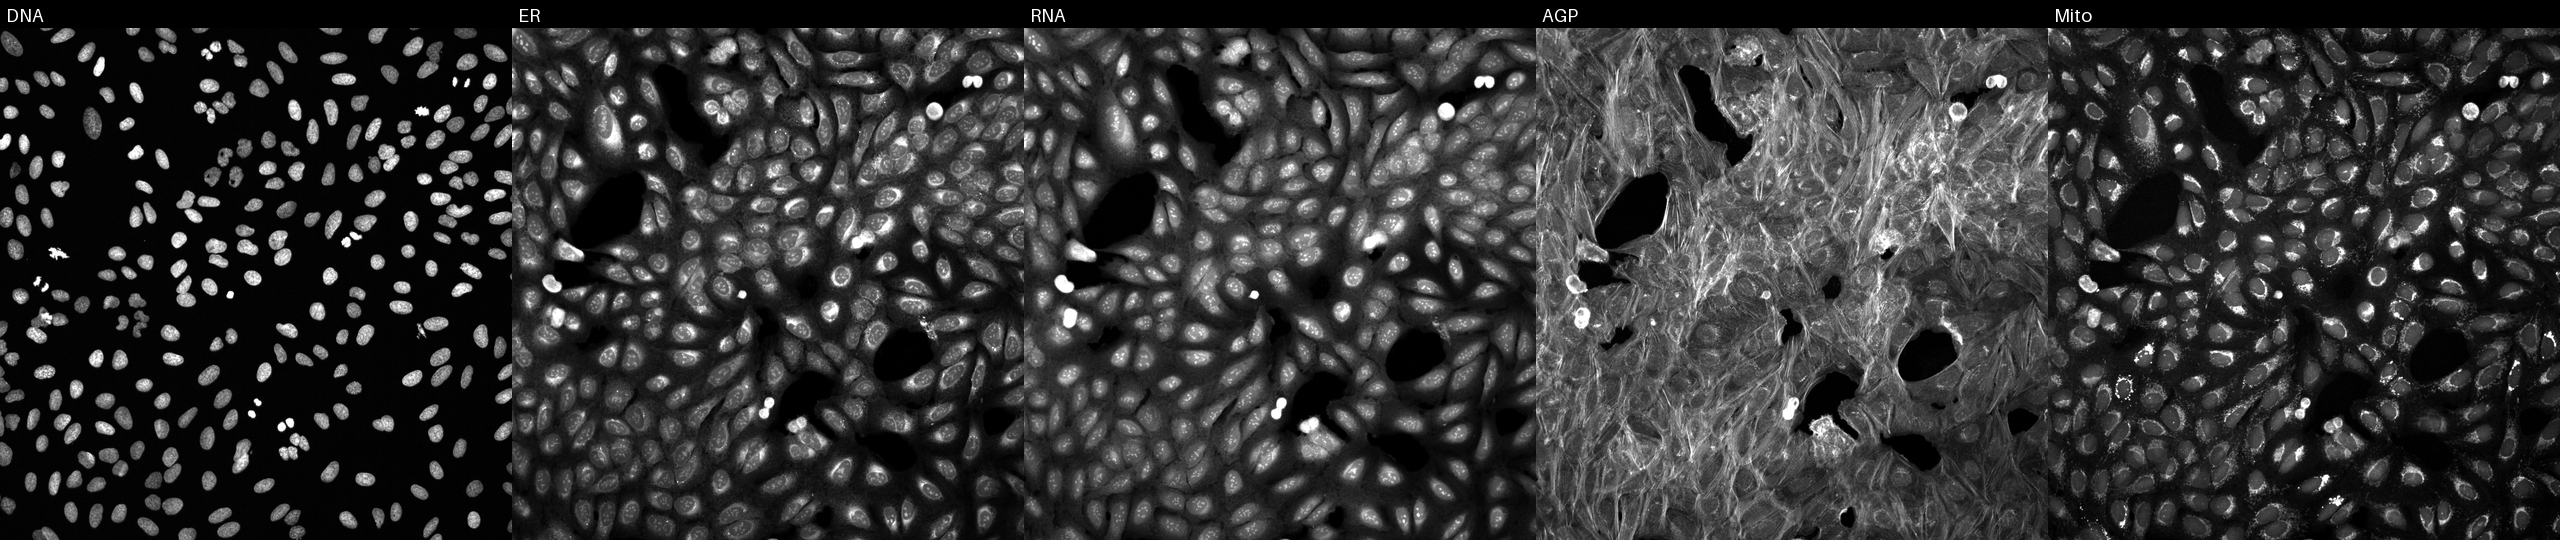
JUMP Cell Painting — TARGET2 plate. U2OS cells treated with DMSO vehicle only (negative control). From left to right: DNA (nuclei); ER (endoplasmic reticulum); RNA (nucleoli and cytoplasmic RNA); AGP (actin cytoskeleton, Golgi, and plasma membrane); Mito (mitochondria).